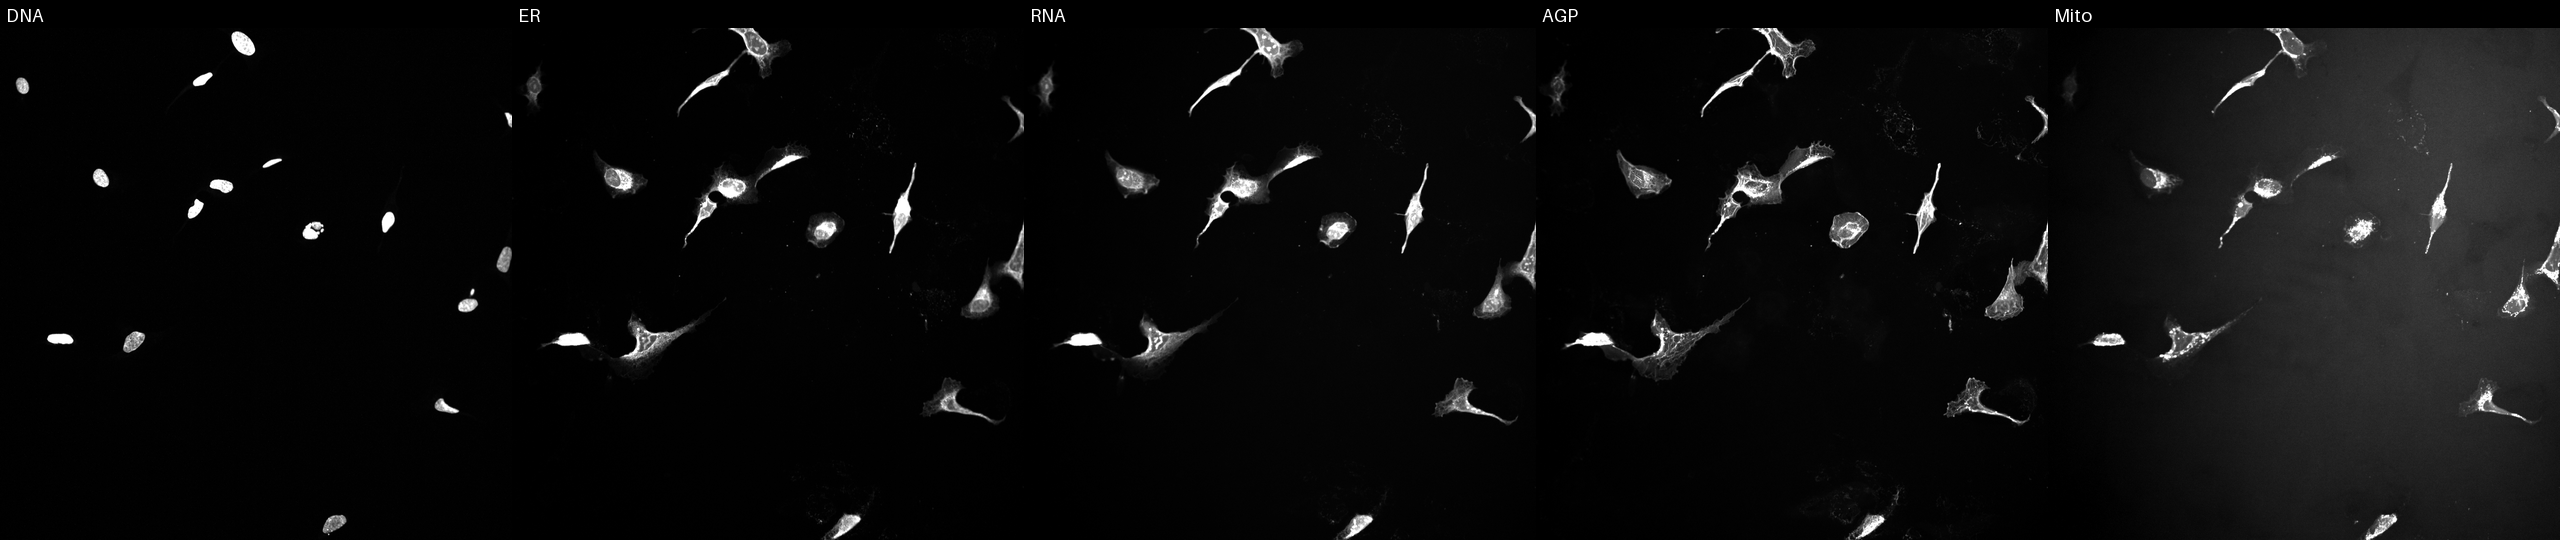
This image strip shows the five Cell Painting channels for a single field of U2OS cells treated with a small-molecule compound (InChIKey XQVVPGYIWAGRNI-UHFFFAOYSA-N). Panels show, left to right, Hoechst 33342, concanavalin A, SYTO 14, phalloidin and WGA, MitoTracker.